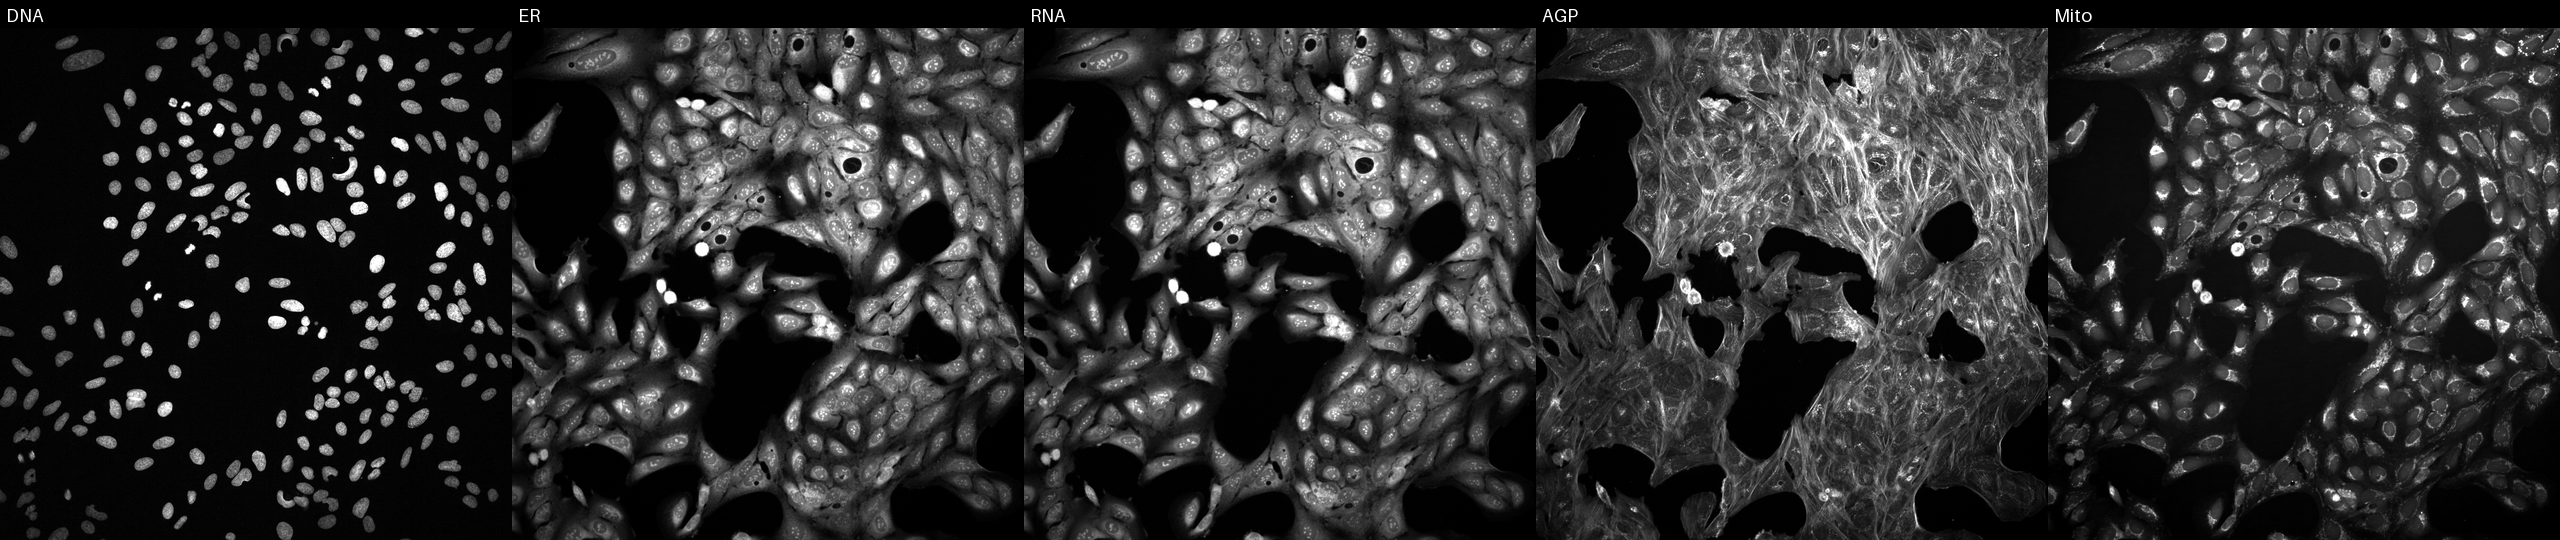
High-content fluorescence microscopy (Cell Painting). Cell line: U2OS. Perturbation: treated with a small-molecule compound. From left to right: DNA (nuclei); ER (endoplasmic reticulum); RNA (nucleoli and cytoplasmic RNA); AGP (actin cytoskeleton, Golgi, and plasma membrane); Mito (mitochondria). Source 2, plate 1053597936, well K15.